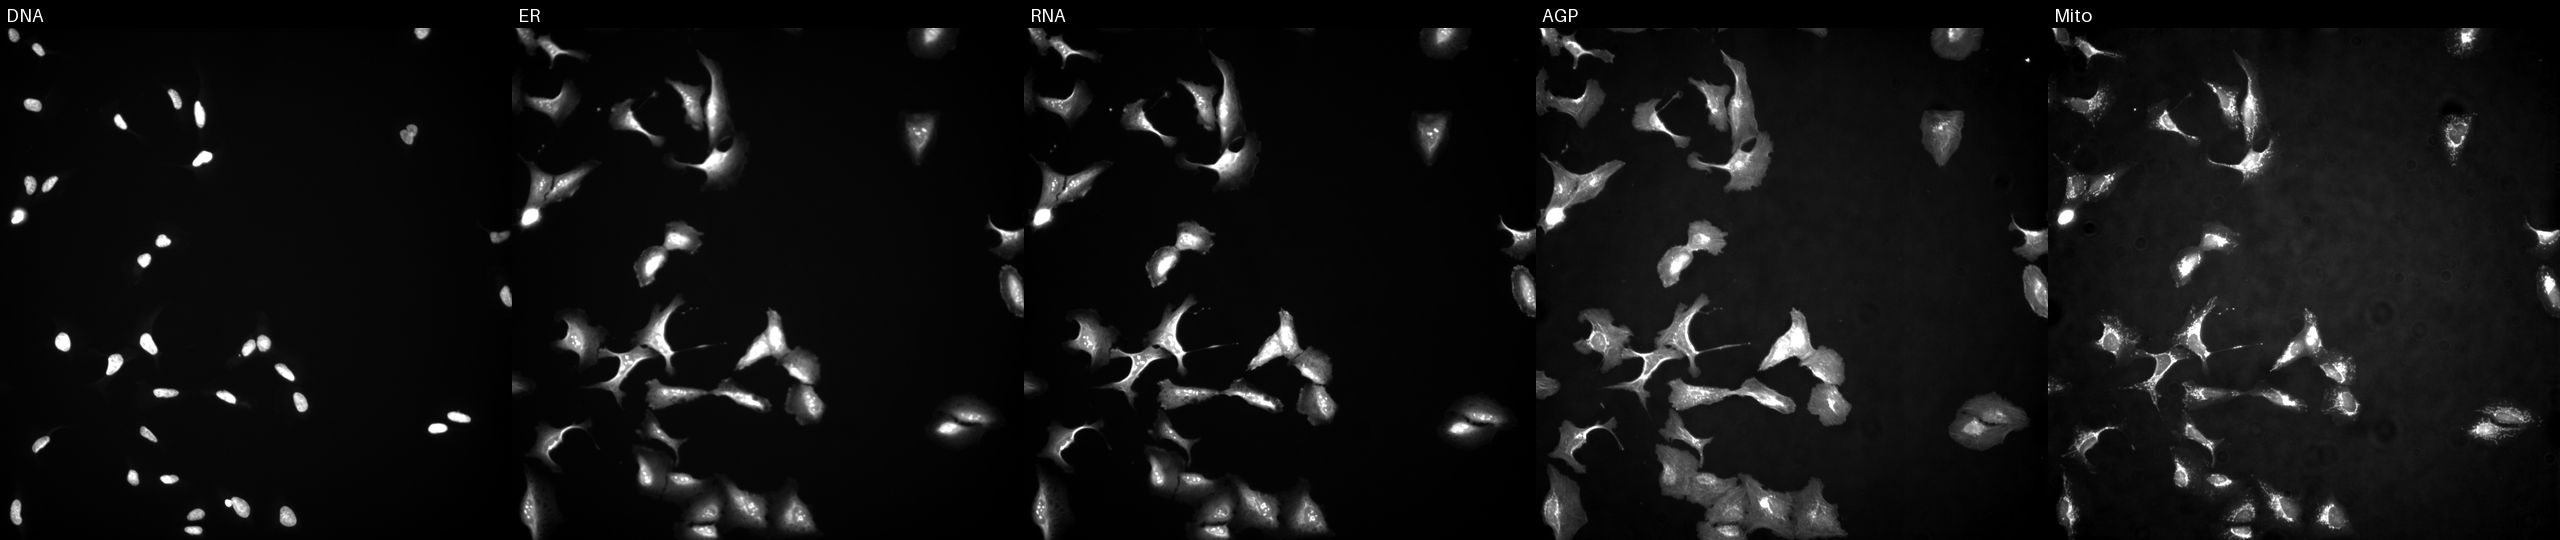
High-content fluorescence microscopy (Cell Painting). Cell line: U2OS. Perturbation: transduced with an ORF construct for ZIM3. The five panels, left to right, show Hoechst 33342, concanavalin A, SYTO 14, phalloidin and WGA, MitoTracker. Source 4, plate BR00117035, well K08.